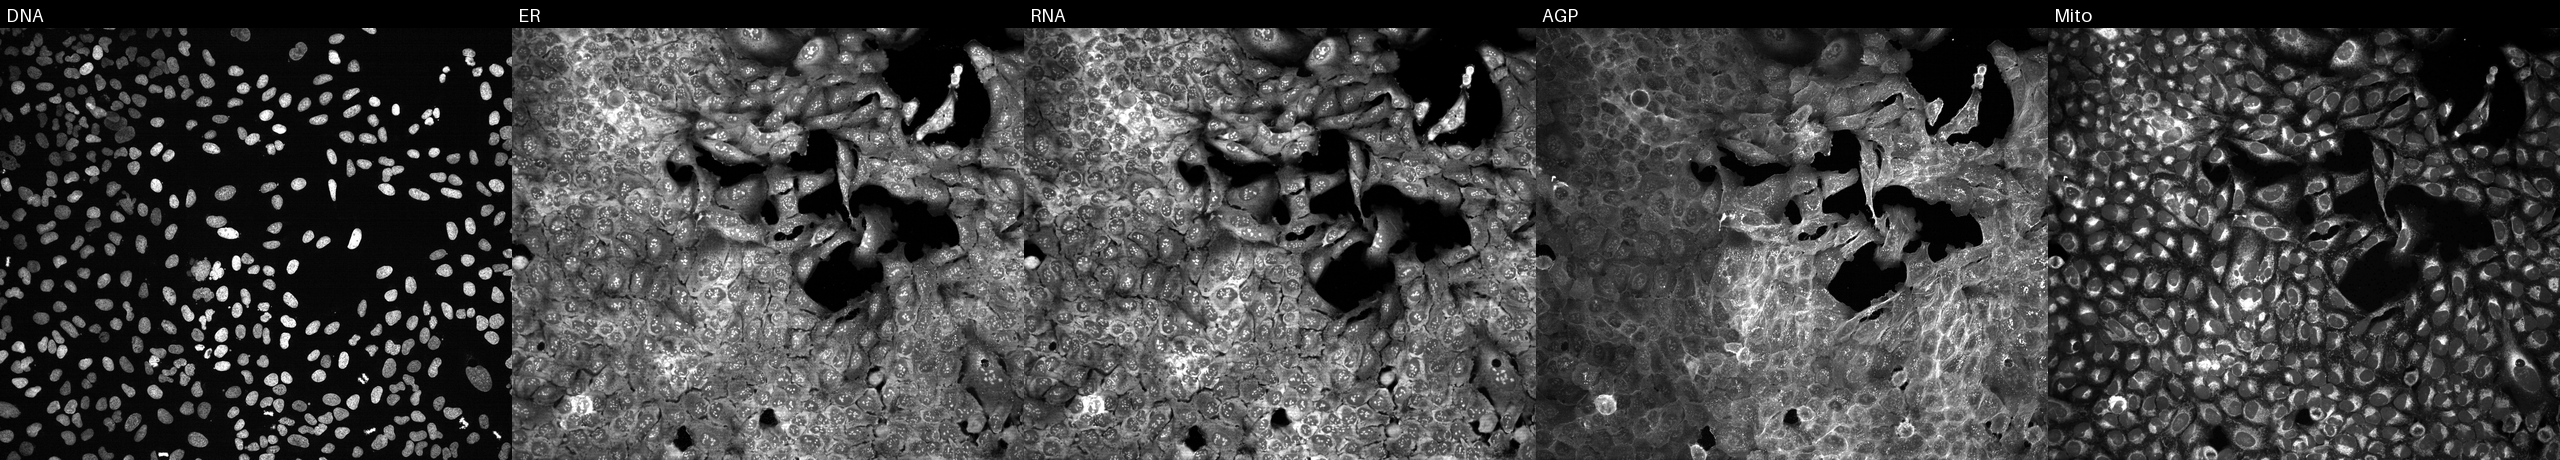
U2OS cells, Cell Painting assay, with ADAMTS12 knocked out by CRISPR. Panels show, left to right, DNA (nuclei); ER (endoplasmic reticulum); RNA (nucleoli and cytoplasmic RNA); AGP (actin cytoskeleton, Golgi, and plasma membrane); Mito (mitochondria). Each panel is percentile-stretched 16-bit fluorescence. Source 13, plate CP-CC9-R6-19, well L21.